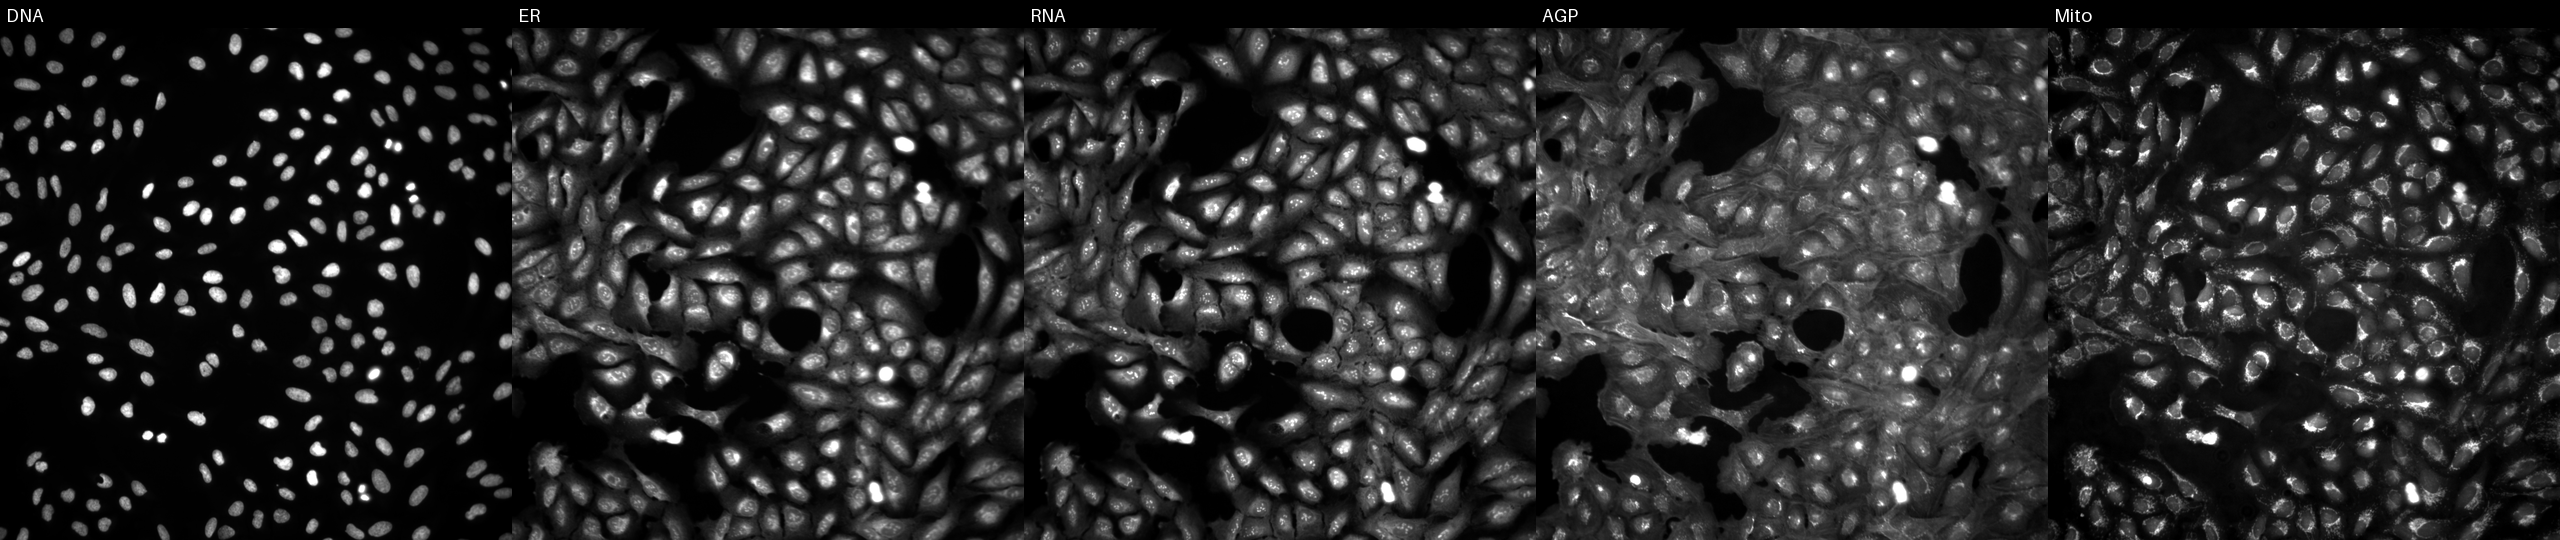
High-content fluorescence microscopy (Cell Painting). Cell line: U2OS. Perturbation: in an empty control well (no perturbation) (JUMP id JCP2022_999999). From left to right: DNA (nuclei); ER (endoplasmic reticulum); RNA (nucleoli and cytoplasmic RNA); AGP (actin cytoskeleton, Golgi, and plasma membrane); Mito (mitochondria).